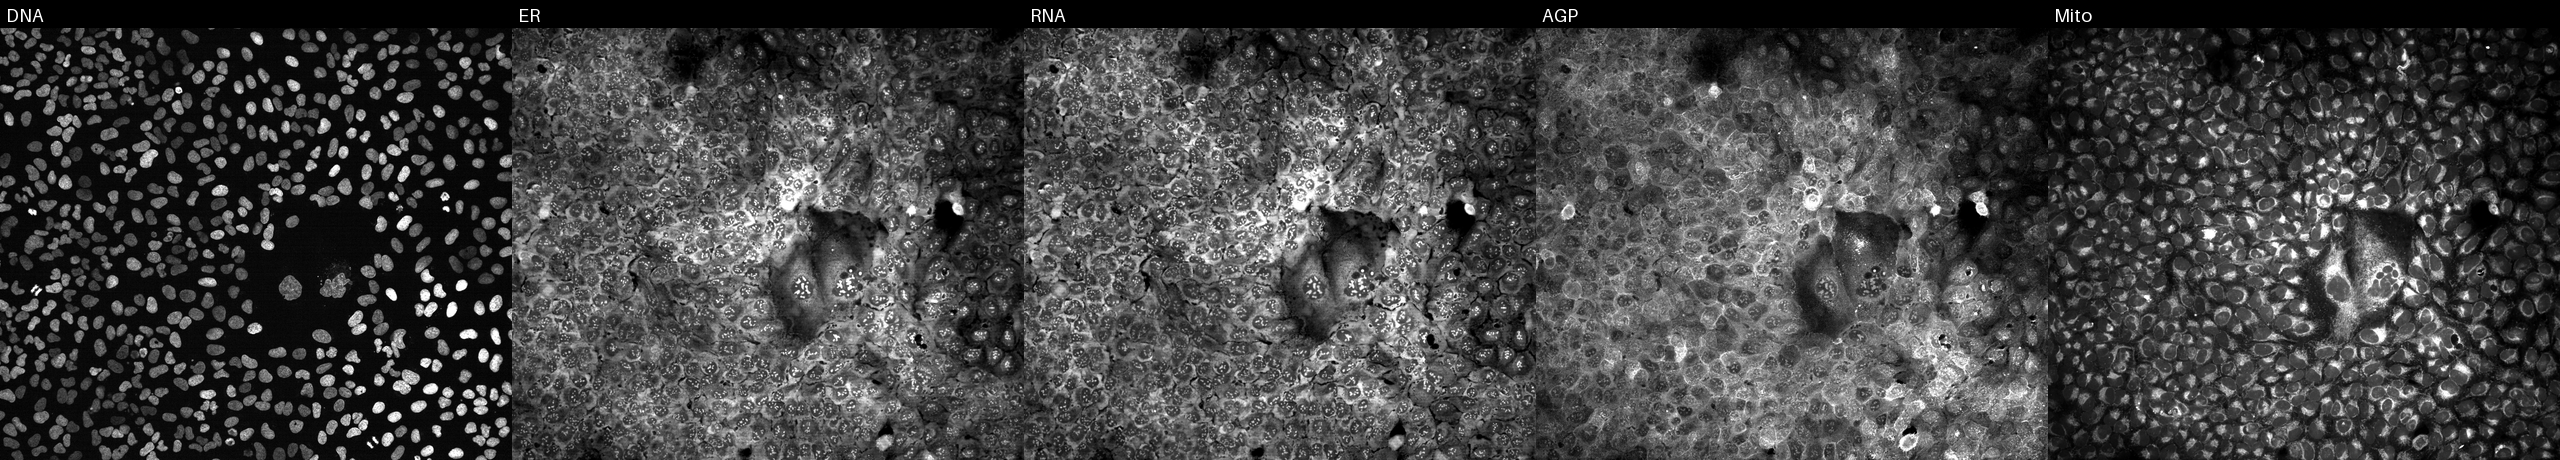
High-content fluorescence microscopy (Cell Painting). Cell line: U2OS. Perturbation: with a non-targeting CRISPR guide (negative control) (JUMP id JCP2022_800002). Panels show, left to right, Hoechst 33342, concanavalin A, SYTO 14, phalloidin and WGA, MitoTracker. Source 13, plate CP-CC9-R4-04, well M02.